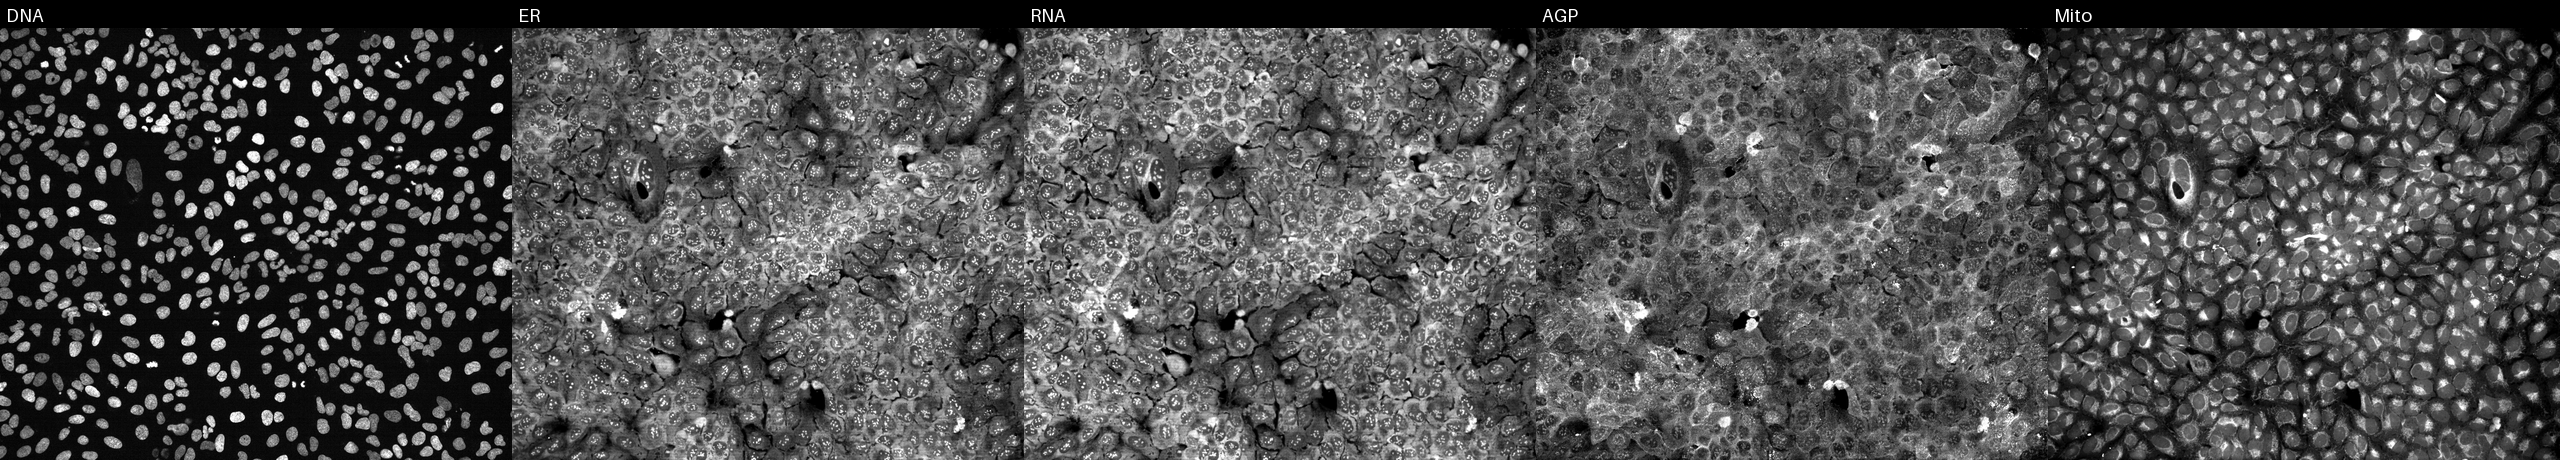
Five-channel Cell Painting image of U2OS cells CRISPR-edited to disrupt SERPINA4. From left to right: Hoechst 33342, concanavalin A, SYTO 14, phalloidin and WGA, MitoTracker. Source 13, plate CP-CC9-R5-01, well E12.